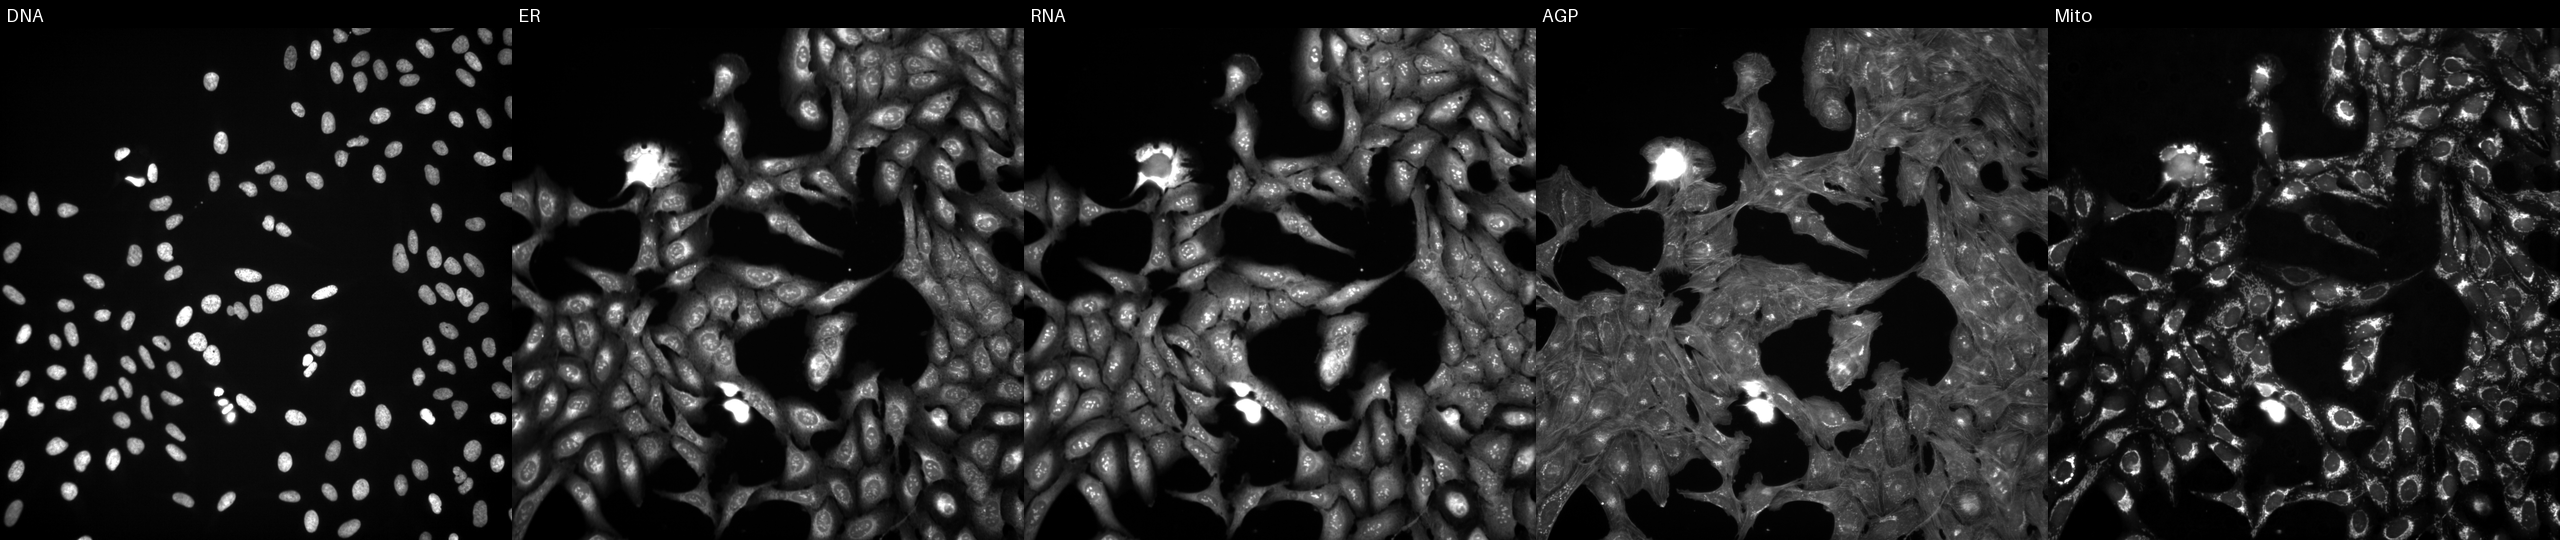
Panels show, left to right, DNA (nuclei); ER (endoplasmic reticulum); RNA (nucleoli and cytoplasmic RNA); AGP (actin cytoskeleton, Golgi, and plasma membrane); Mito (mitochondria). U2OS osteosarcoma cells perturbed with a small-molecule compound (InChIKey HBUBKKRHXORPQB-UHFFFAOYSA-N) (JUMP id JCP2022_029186). Cell Painting assay, JUMP-CP dataset. Source 3, plate JCPQC051, well I23.